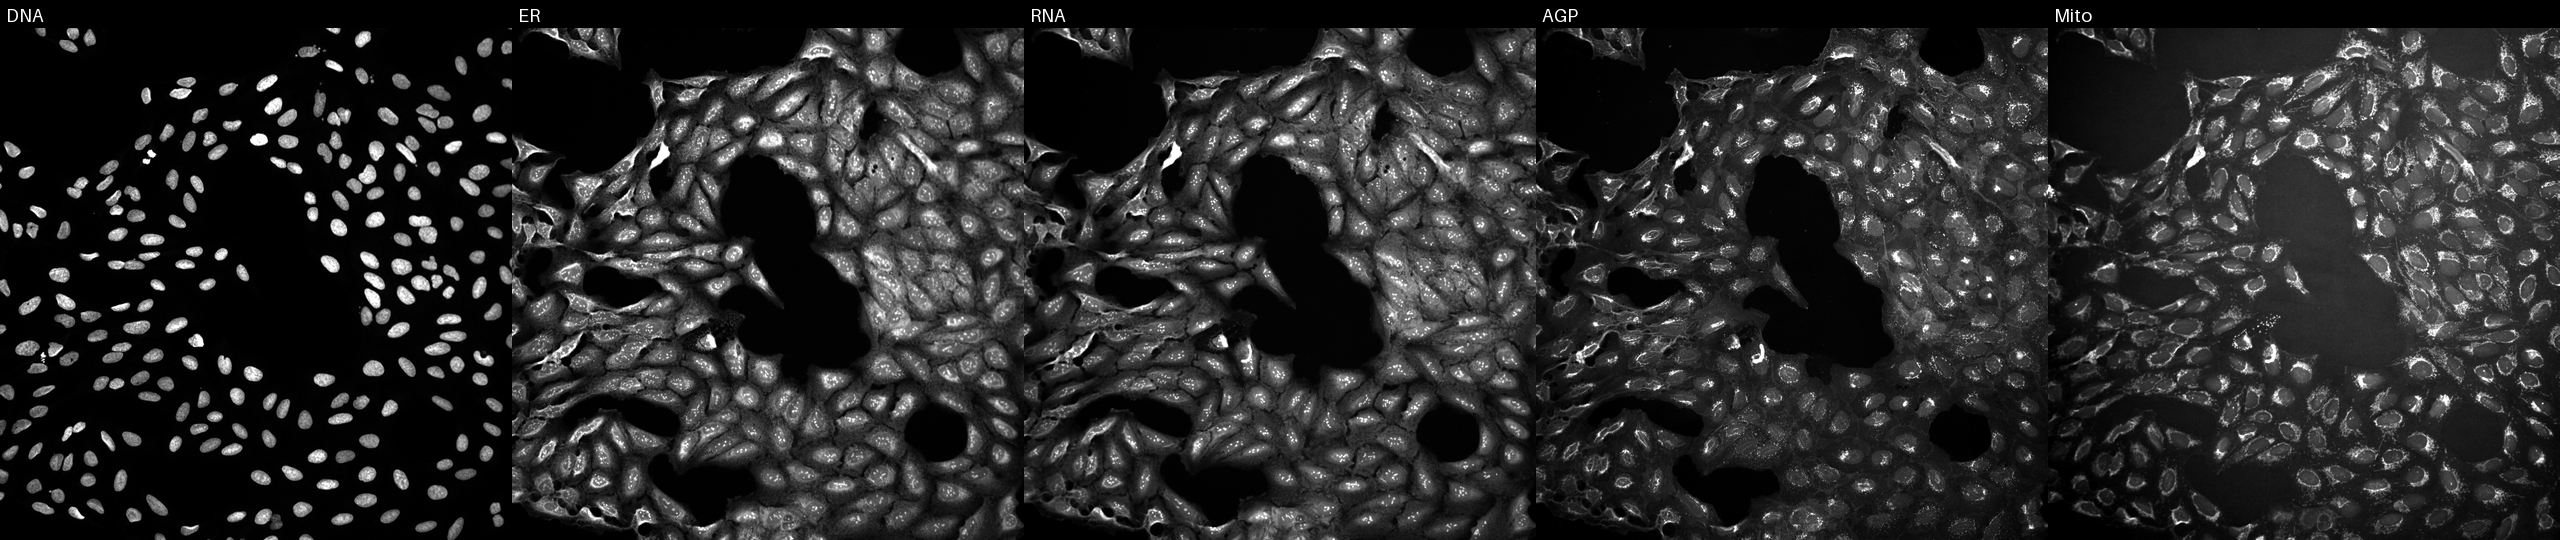
This image strip shows the five Cell Painting channels for a single field of U2OS cells exposed to the positive-control compound dexamethasone. From left to right: DNA (nuclei); ER (endoplasmic reticulum); RNA (nucleoli and cytoplasmic RNA); AGP (actin cytoskeleton, Golgi, and plasma membrane); Mito (mitochondria).